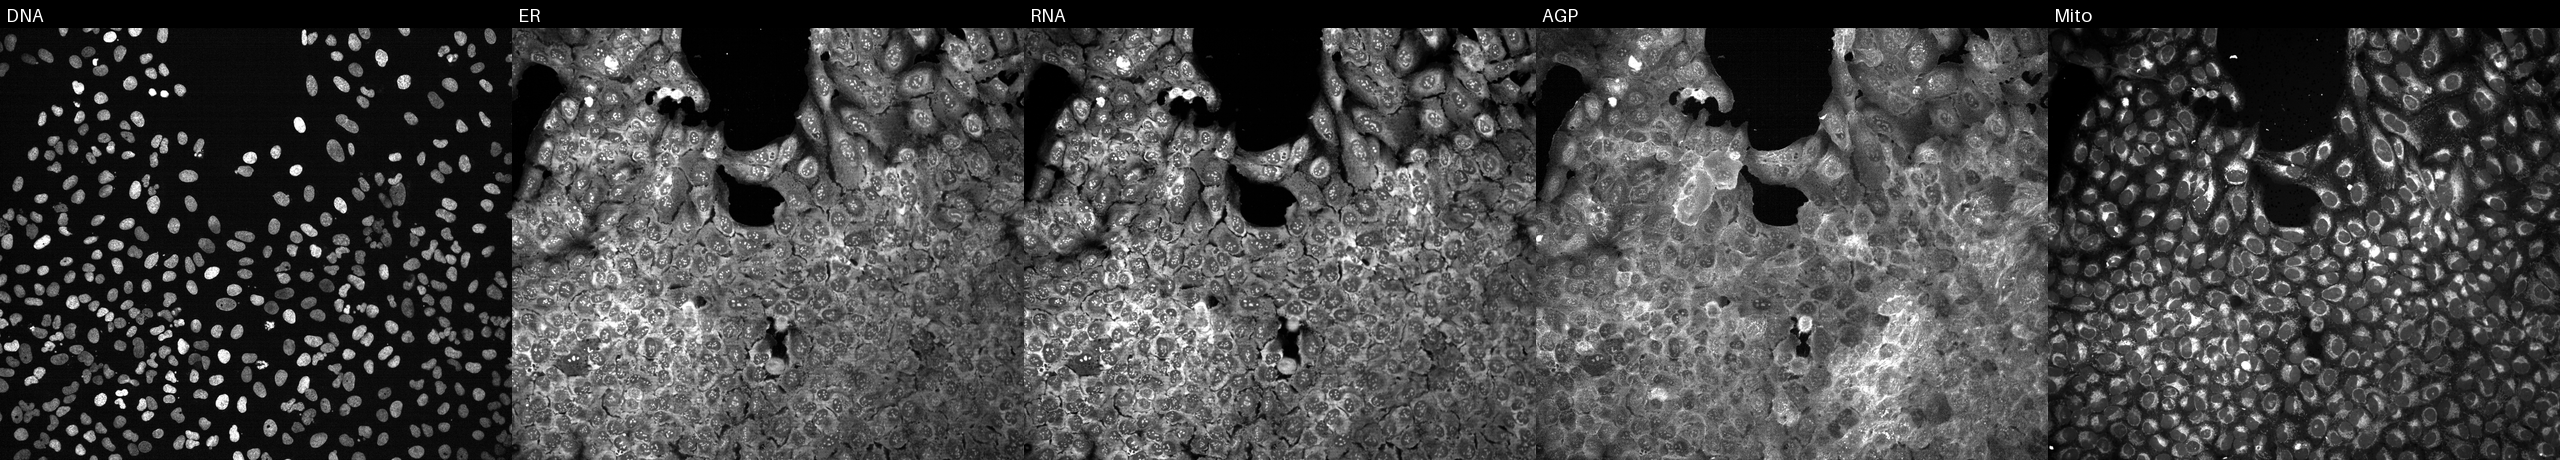
JUMP Cell Painting — CRISPR plate. U2OS cells following CRISPR knockout of NMNAT2. From left to right: DNA, ER, RNA, AGP, and Mito.